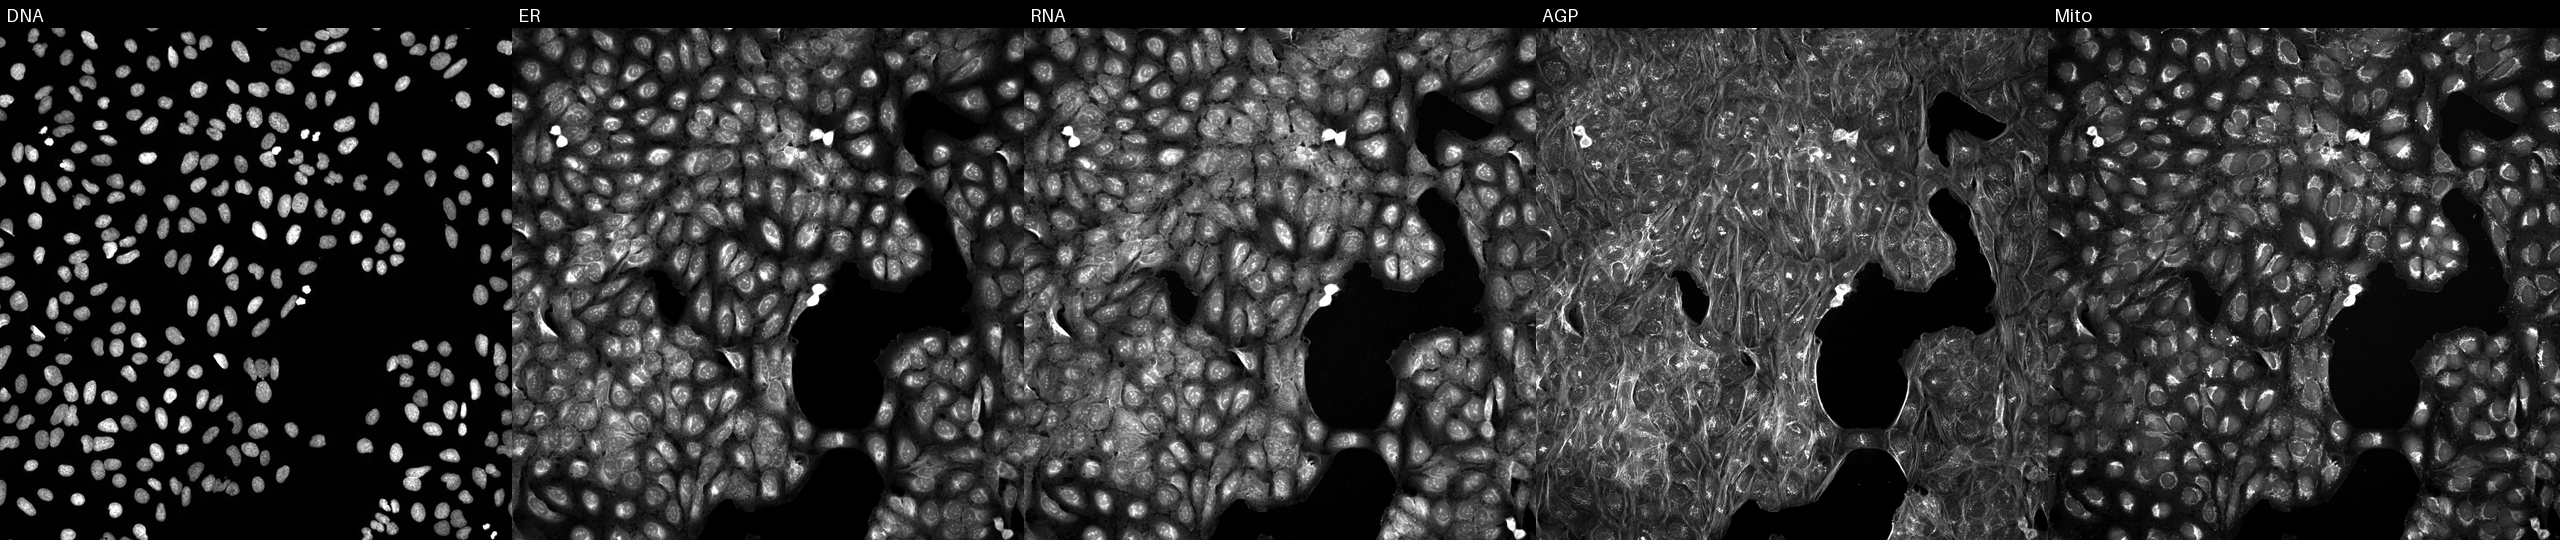
Panels show, left to right, Hoechst 33342, concanavalin A, SYTO 14, phalloidin and WGA, MitoTracker. U2OS osteosarcoma cells treated with a small-molecule compound (InChIKey NMUSYJAQQFHJEW-UHFFFAOYSA-N). Cell Painting assay, JUMP-CP dataset. Source 5, plate ACPJUM032, well H20.